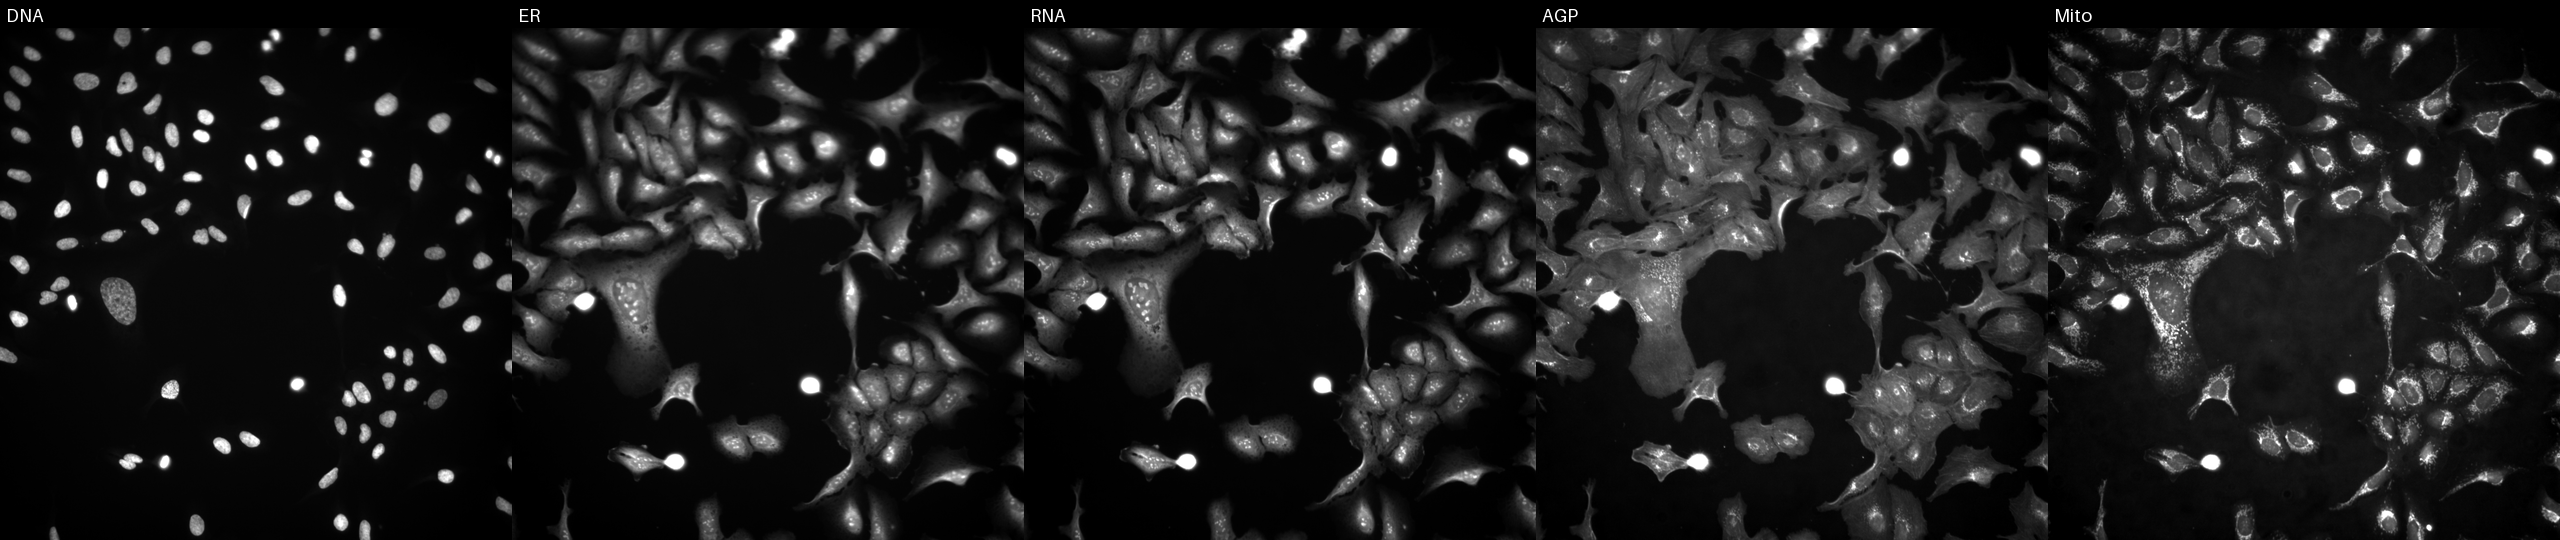
High-content fluorescence microscopy (Cell Painting). Cell line: U2OS. Perturbation: with ZNF583 overexpressed (ORF) (JUMP id JCP2022_904686). The five panels, left to right, show DNA (nuclei); ER (endoplasmic reticulum); RNA (nucleoli and cytoplasmic RNA); AGP (actin cytoskeleton, Golgi, and plasma membrane); Mito (mitochondria).